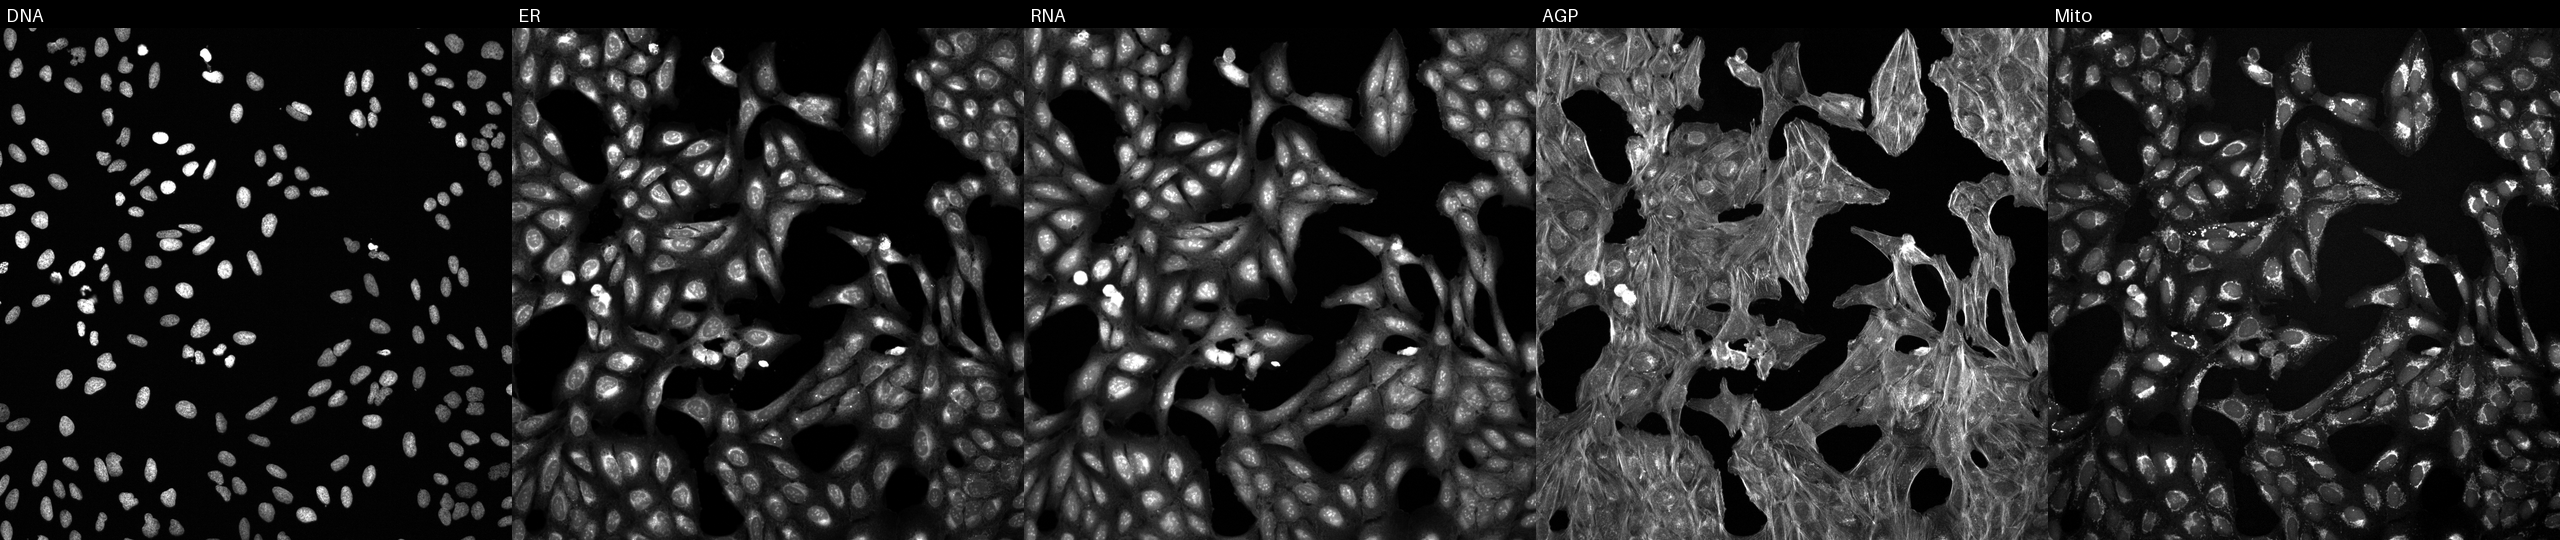
U2OS cells, Cell Painting assay, treated with a small-molecule compound (JUMP id JCP2022_069672). The five panels, left to right, show DNA (nuclei); ER (endoplasmic reticulum); RNA (nucleoli and cytoplasmic RNA); AGP (actin cytoskeleton, Golgi, and plasma membrane); Mito (mitochondria). Each panel is percentile-stretched 16-bit fluorescence. Source 6, plate 110000293081, well F04.